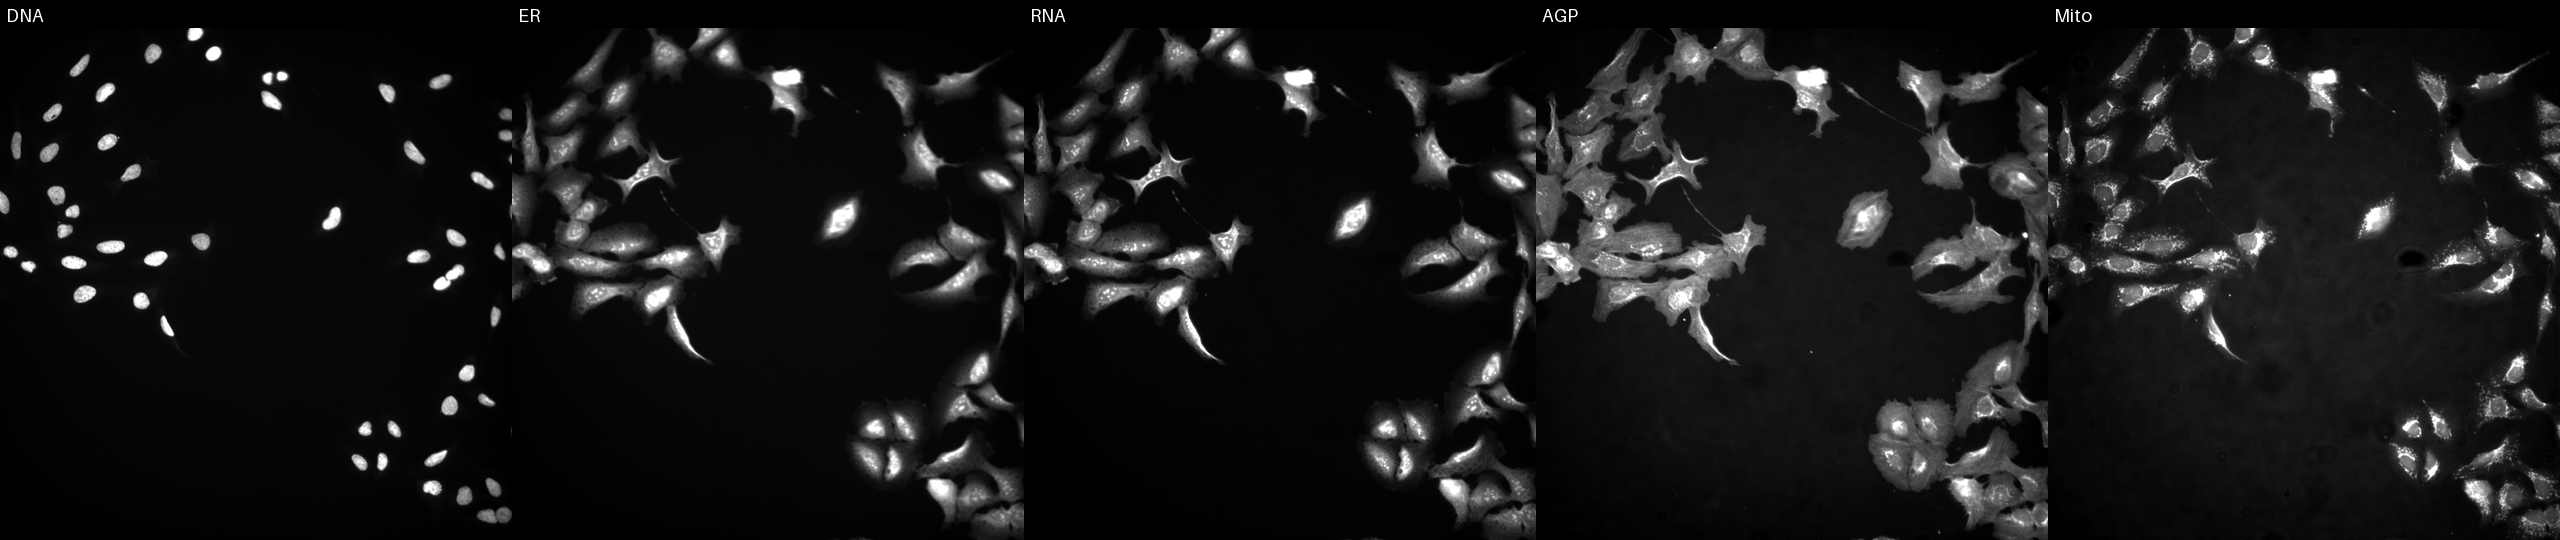
Panels show, left to right, DNA, ER, RNA, AGP, and Mito. U2OS osteosarcoma cells in an empty control well (no perturbation) (JUMP id JCP2022_999999). Cell Painting assay, JUMP-CP dataset.